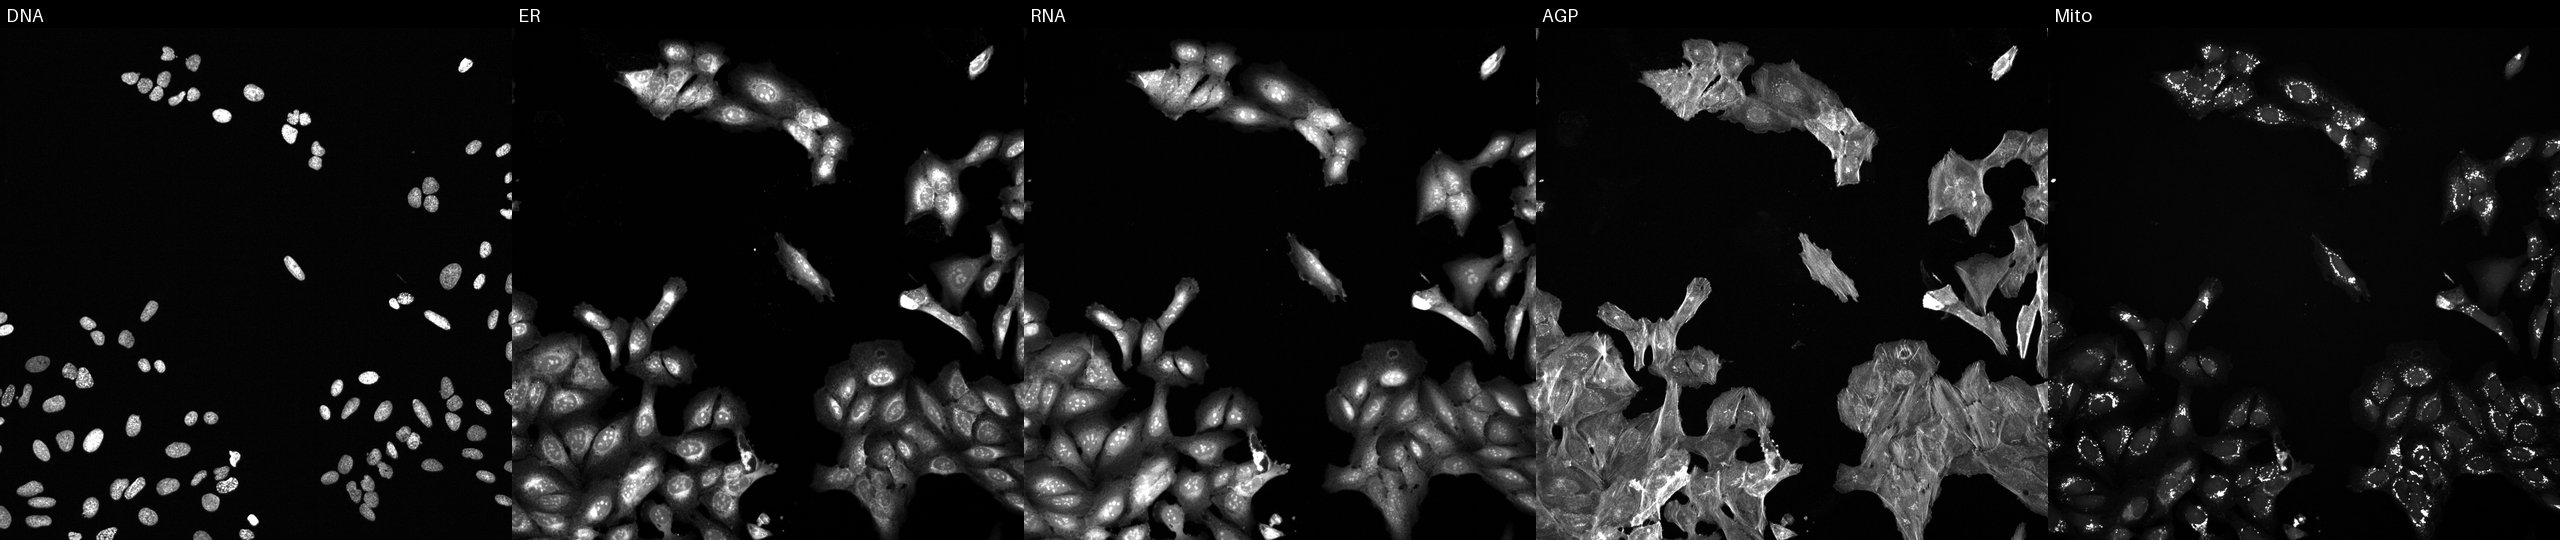
The five panels, left to right, show DNA (nuclei); ER (endoplasmic reticulum); RNA (nucleoli and cytoplasmic RNA); AGP (actin cytoskeleton, Golgi, and plasma membrane); Mito (mitochondria). U2OS osteosarcoma cells perturbed with a small-molecule compound (InChIKey VSWDORGPIHIGNW-UHFFFAOYSA-N). Cell Painting assay, JUMP-CP dataset.